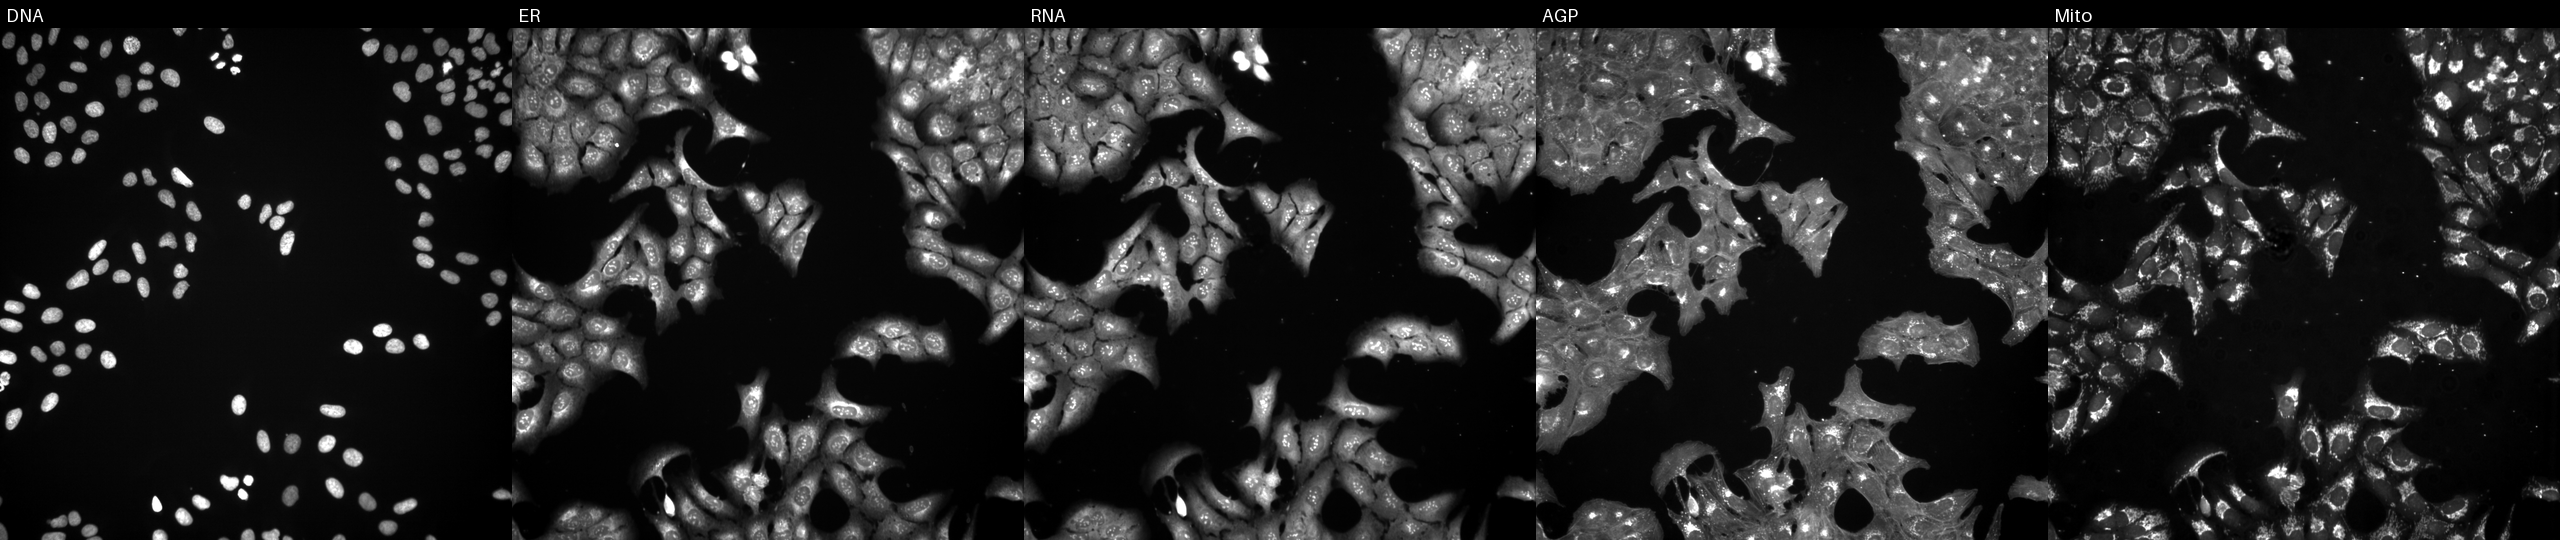
This image strip shows the five Cell Painting channels for a single field of U2OS cells perturbed with a small-molecule compound. The five panels, left to right, show Hoechst 33342, concanavalin A, SYTO 14, phalloidin and WGA, MitoTracker.